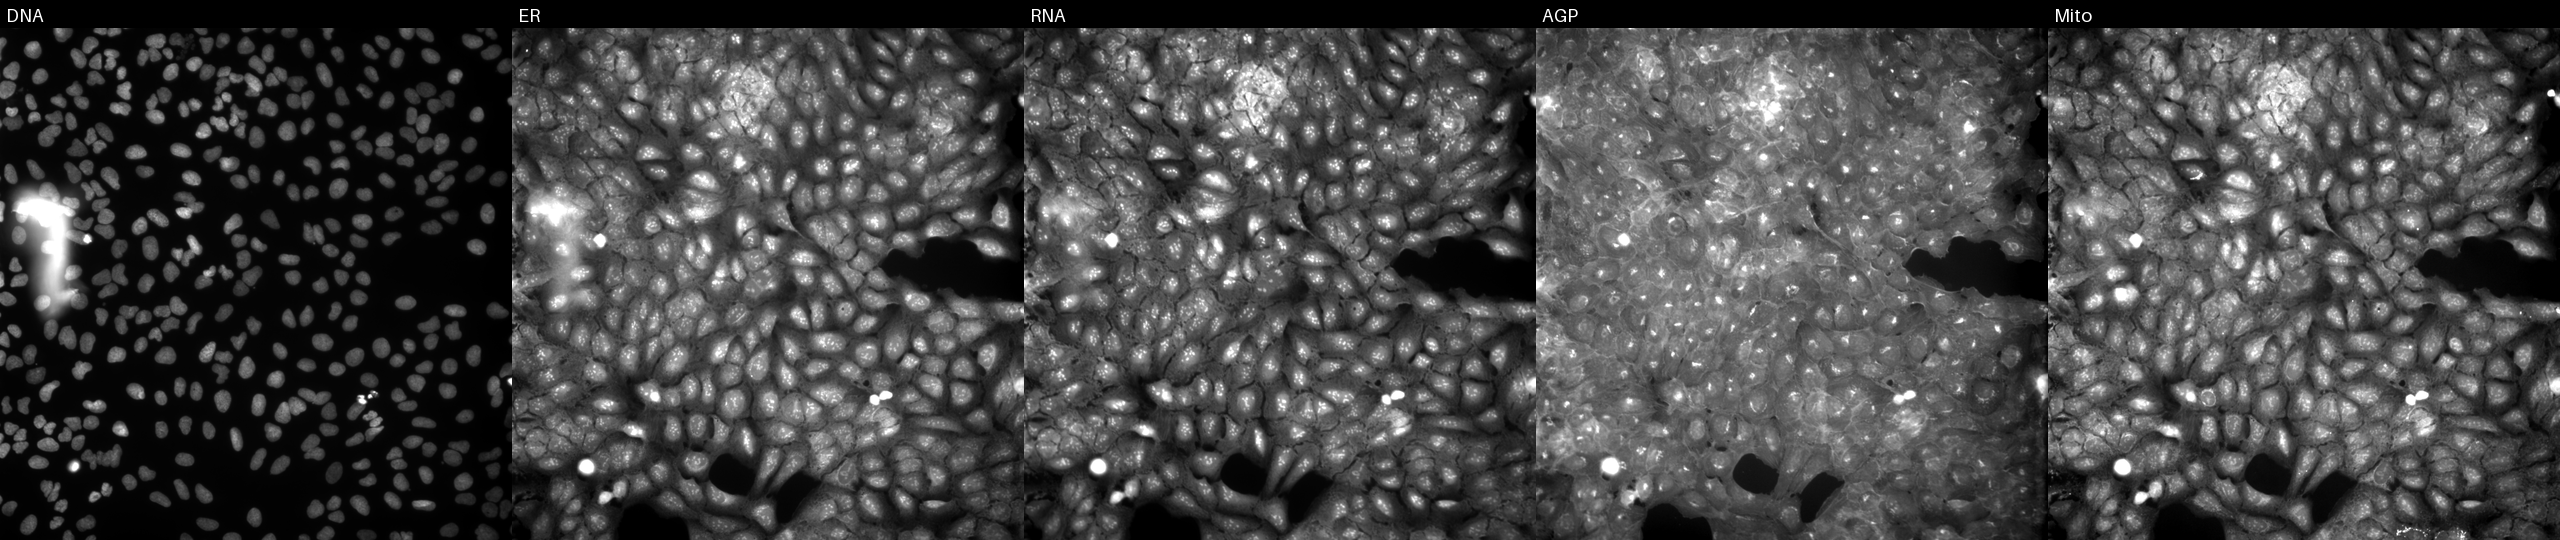
U2OS cells, Cell Painting assay, treated with TC-S-7004 (positive-control compound). Panels show, left to right, Hoechst 33342, concanavalin A, SYTO 14, phalloidin and WGA, MitoTracker. Each panel is percentile-stretched 16-bit fluorescence. Source 9, plate GR00003381, well P24.